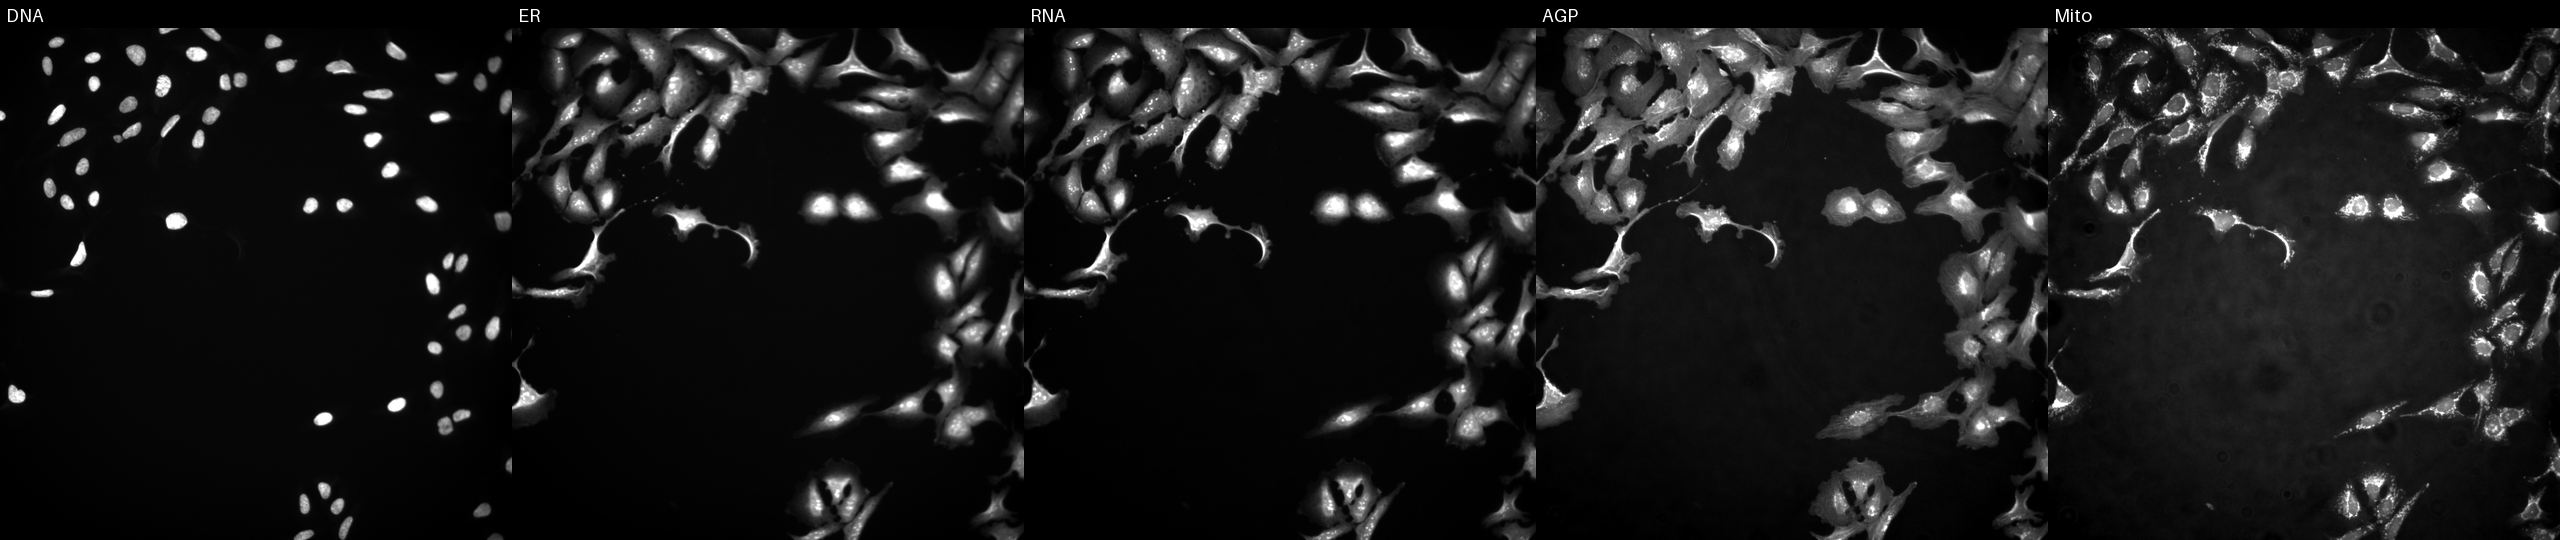
This image strip shows the five Cell Painting channels for a single field of U2OS cells transduced with an ORF construct for RCAN1 (JUMP id JCP2022_910053). Panels show, left to right, DNA, ER, RNA, AGP, and Mito. Source 4, plate BR00117035, well B01.